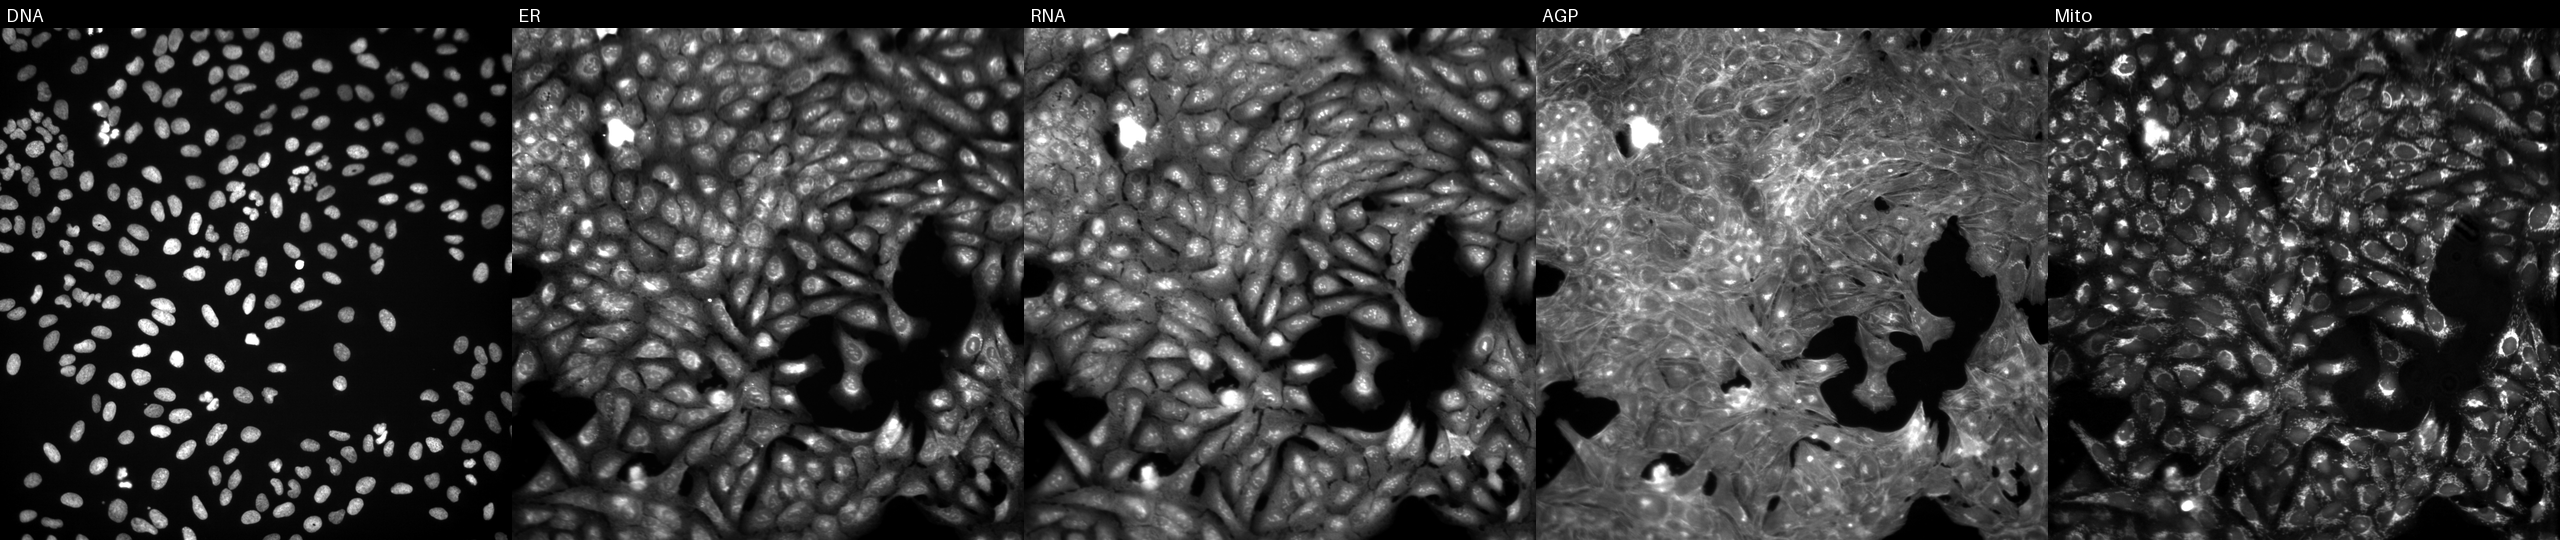
This image strip shows the five Cell Painting channels for a single field of U2OS cells treated with DMSO vehicle only (negative control). Panels show, left to right, DNA, ER, RNA, AGP, and Mito.